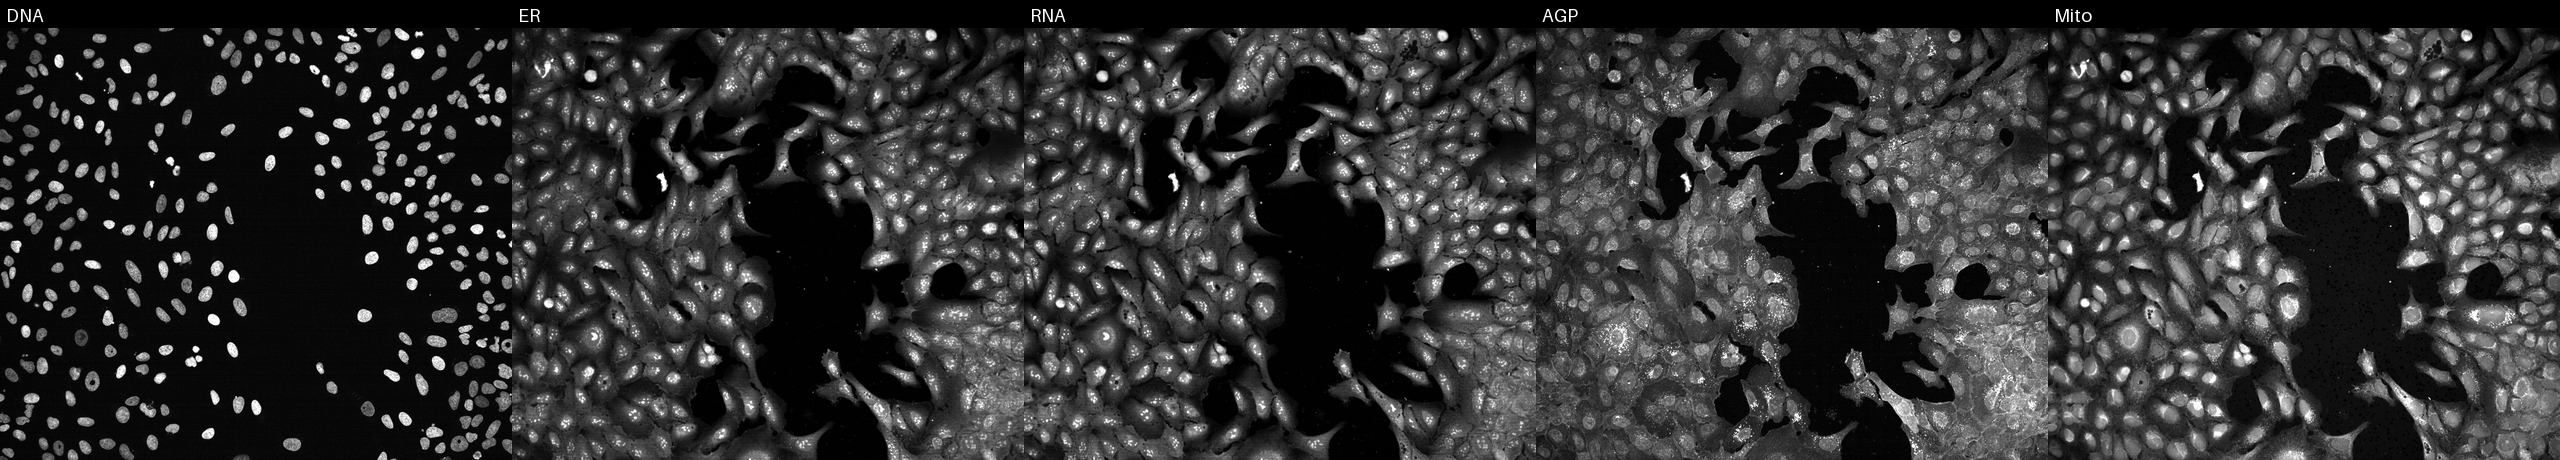
JUMP Cell Painting — CRISPR plate. U2OS cells following CRISPR knockout of TUBB1. From left to right: Hoechst 33342, concanavalin A, SYTO 14, phalloidin and WGA, MitoTracker.